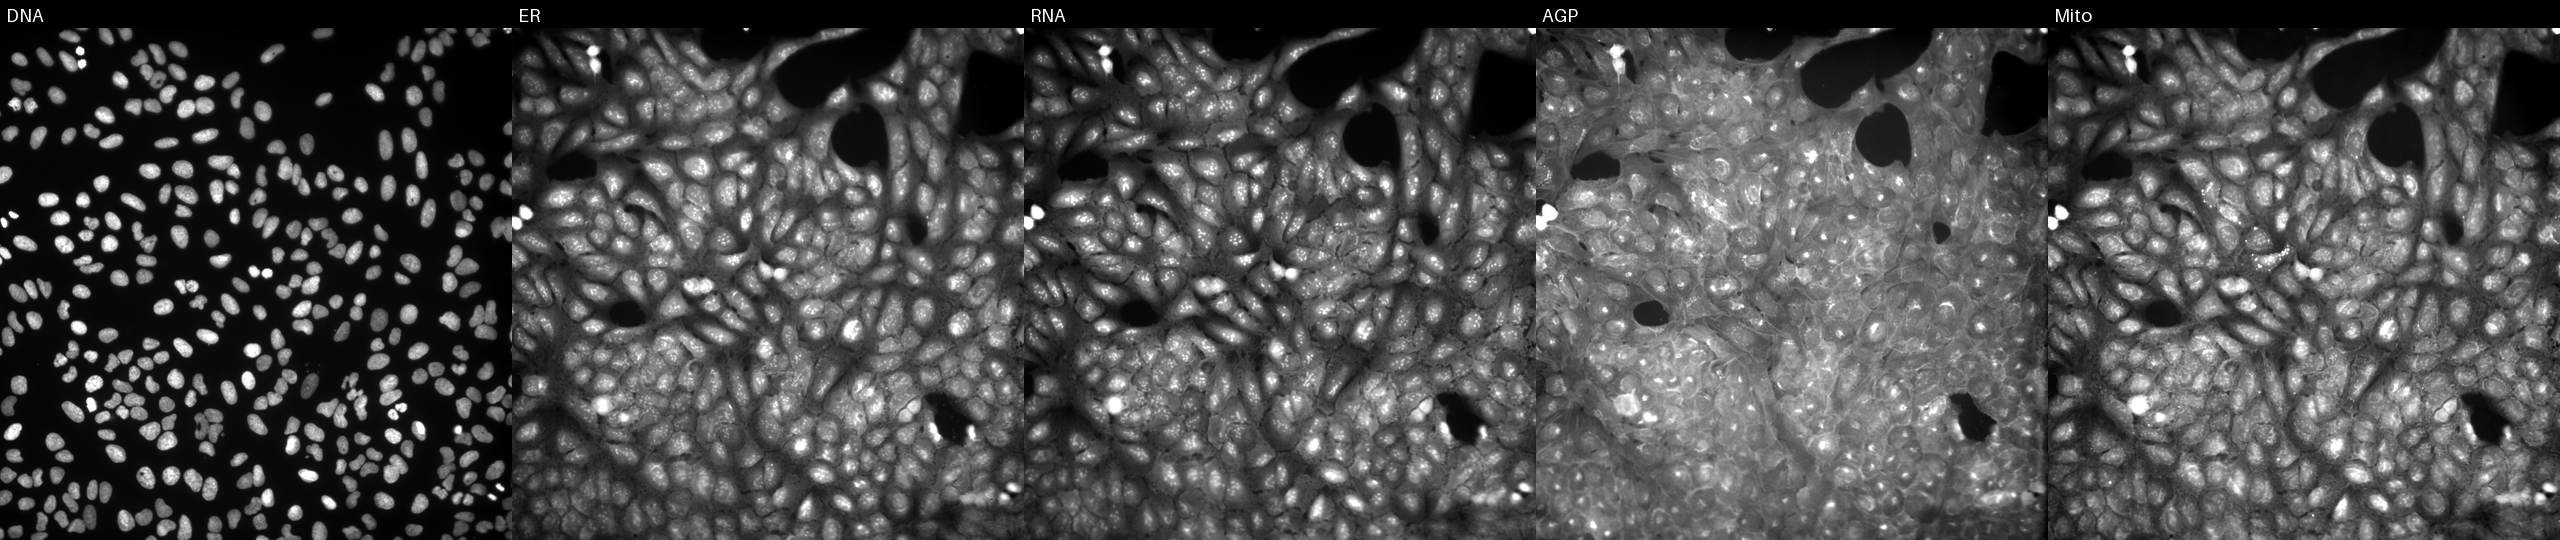
This image strip shows the five Cell Painting channels for a single field of U2OS cells exposed to a small-molecule compound (InChIKey GVXCRWWGHSLZJB-UHFFFAOYSA-N) [SMILES: CCOc1ccccc1NC(=O)CN(CCc1ccccc1)S(=O)(=O)c1ccc(C)cc1] (JUMP id JCP2022_028121). Panels show, left to right, Hoechst 33342, concanavalin A, SYTO 14, phalloidin and WGA, MitoTracker.